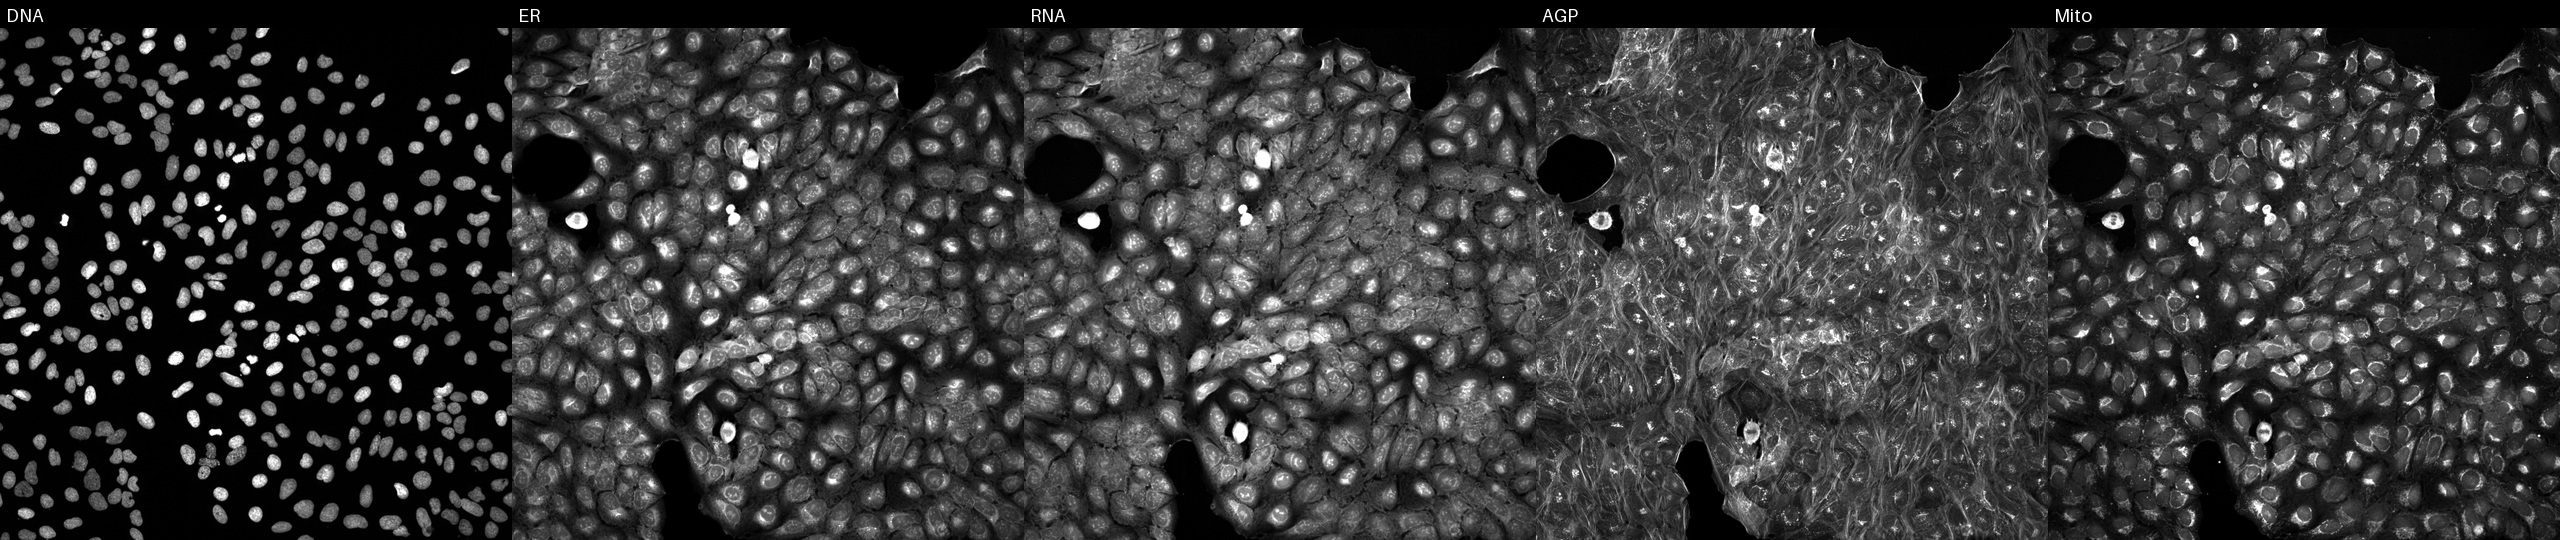
U2OS cells, Cell Painting assay, treated with a small-molecule compound (InChIKey VHHVPDKNKPNKHY-UHFFFAOYSA-N). Panels show, left to right, DNA (nuclei); ER (endoplasmic reticulum); RNA (nucleoli and cytoplasmic RNA); AGP (actin cytoskeleton, Golgi, and plasma membrane); Mito (mitochondria). Each panel is percentile-stretched 16-bit fluorescence.